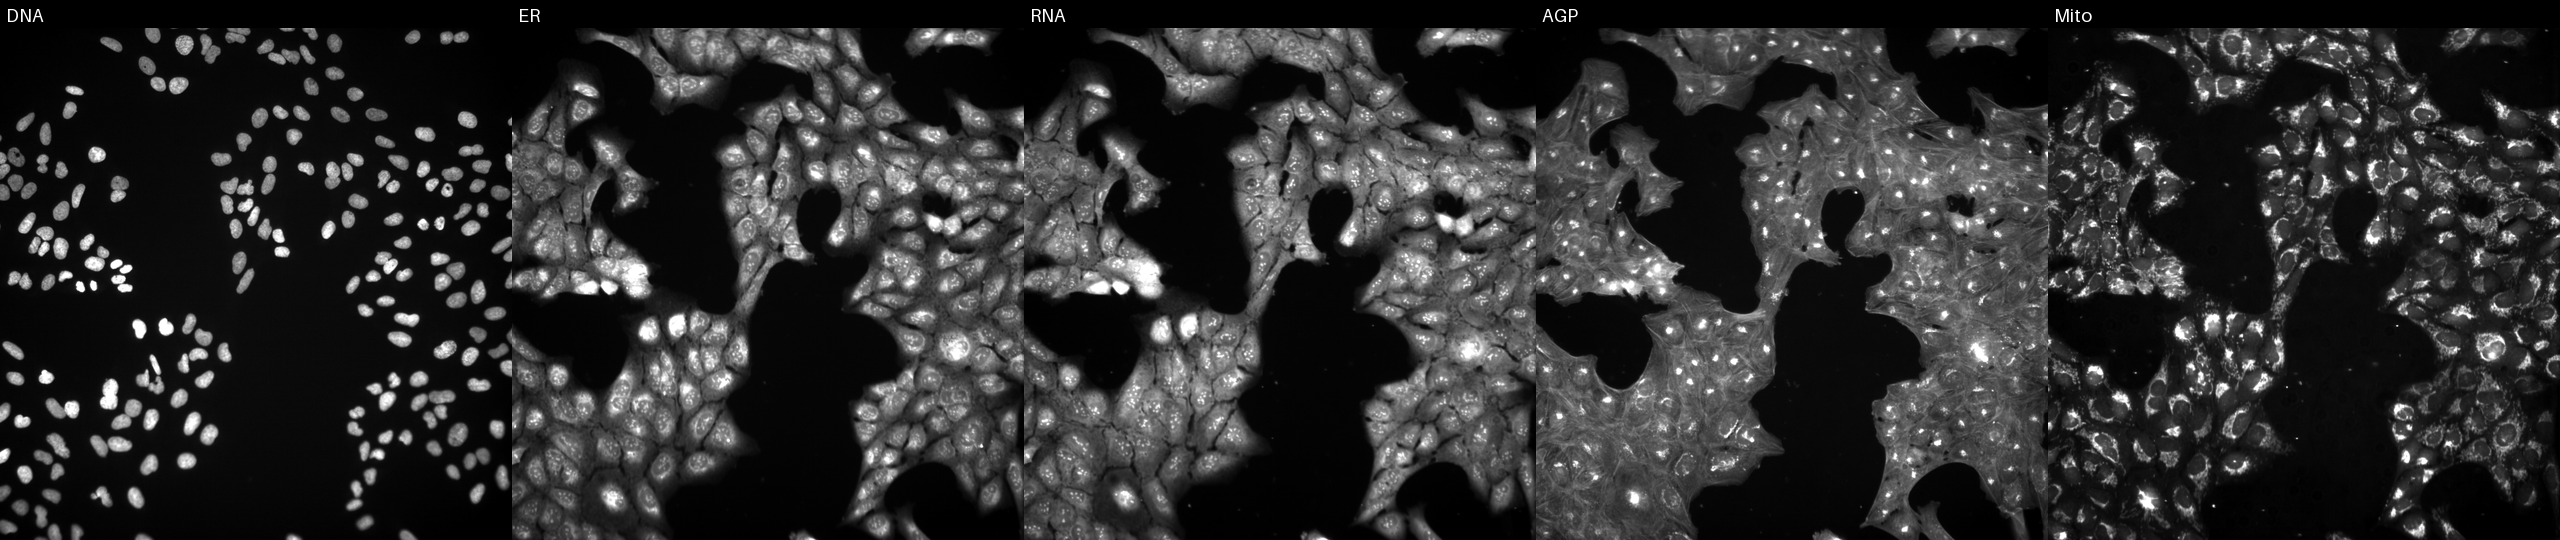
This image strip shows the five Cell Painting channels for a single field of U2OS cells treated with a small-molecule compound (InChIKey LLIFMNUXGDHTRO-UHFFFAOYSA-N). Channels (left→right): DNA, ER, RNA, AGP, and Mito. Source 3, plate JCPQC052, well P09.